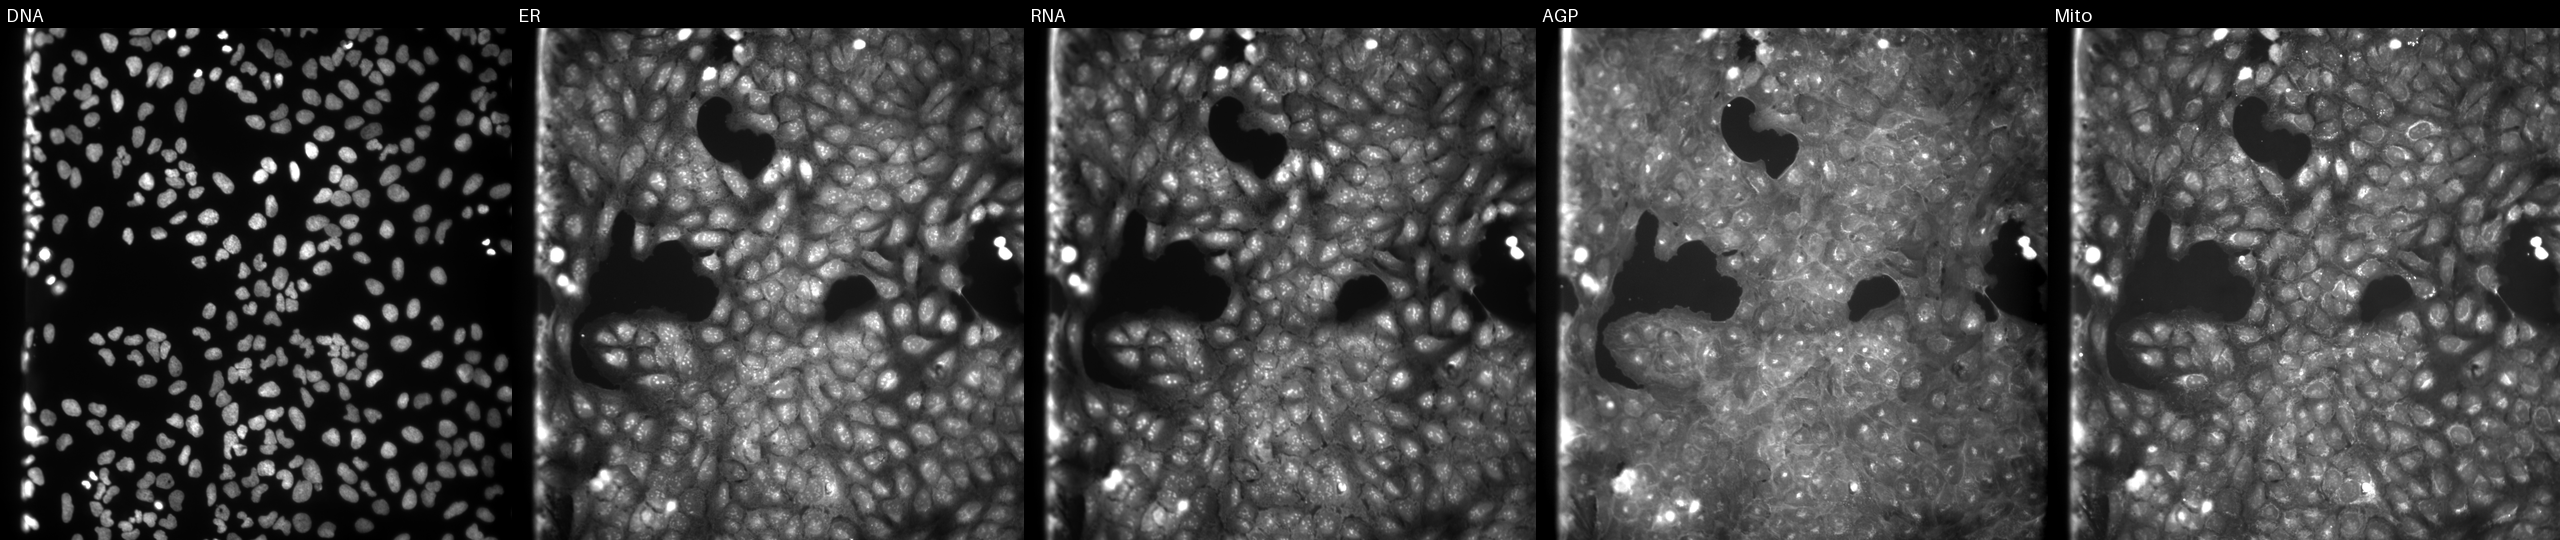
Five-channel Cell Painting image of U2OS cells exposed to a small-molecule compound (InChIKey OVQBTCFUGSFJEN-UHFFFAOYSA-N) (JUMP id JCP2022_066421). Channels (left→right): DNA (nuclei); ER (endoplasmic reticulum); RNA (nucleoli and cytoplasmic RNA); AGP (actin cytoskeleton, Golgi, and plasma membrane); Mito (mitochondria).